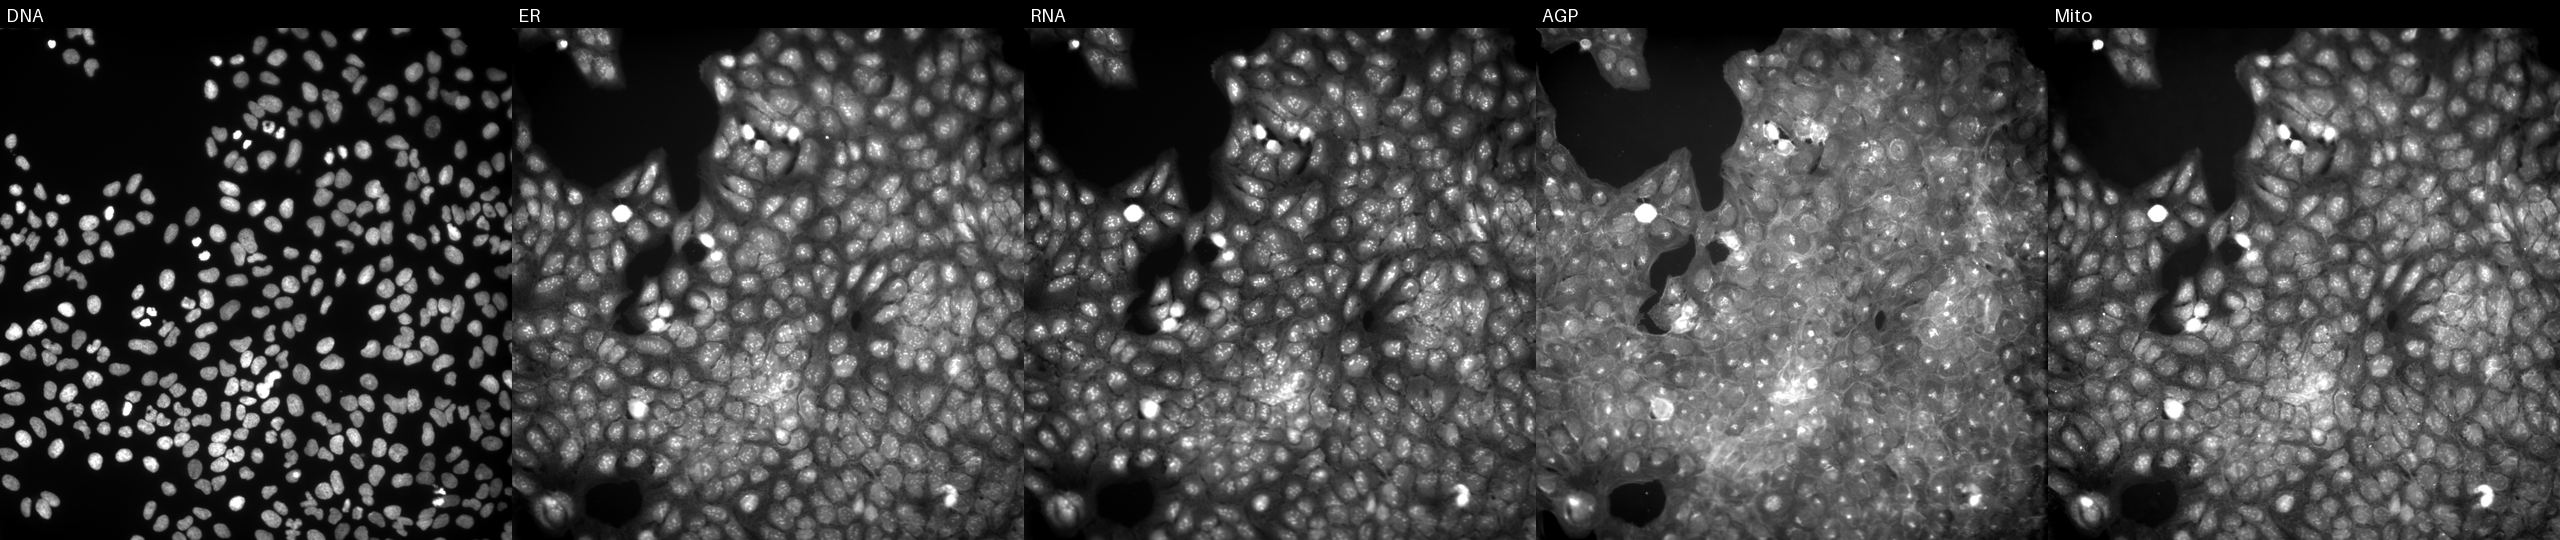
Panels show, left to right, DNA, ER, RNA, AGP, and Mito. U2OS osteosarcoma cells perturbed with a small-molecule compound (JUMP id JCP2022_052937). Cell Painting assay, JUMP-CP dataset. Source 9, plate GR00003382, well AD18.